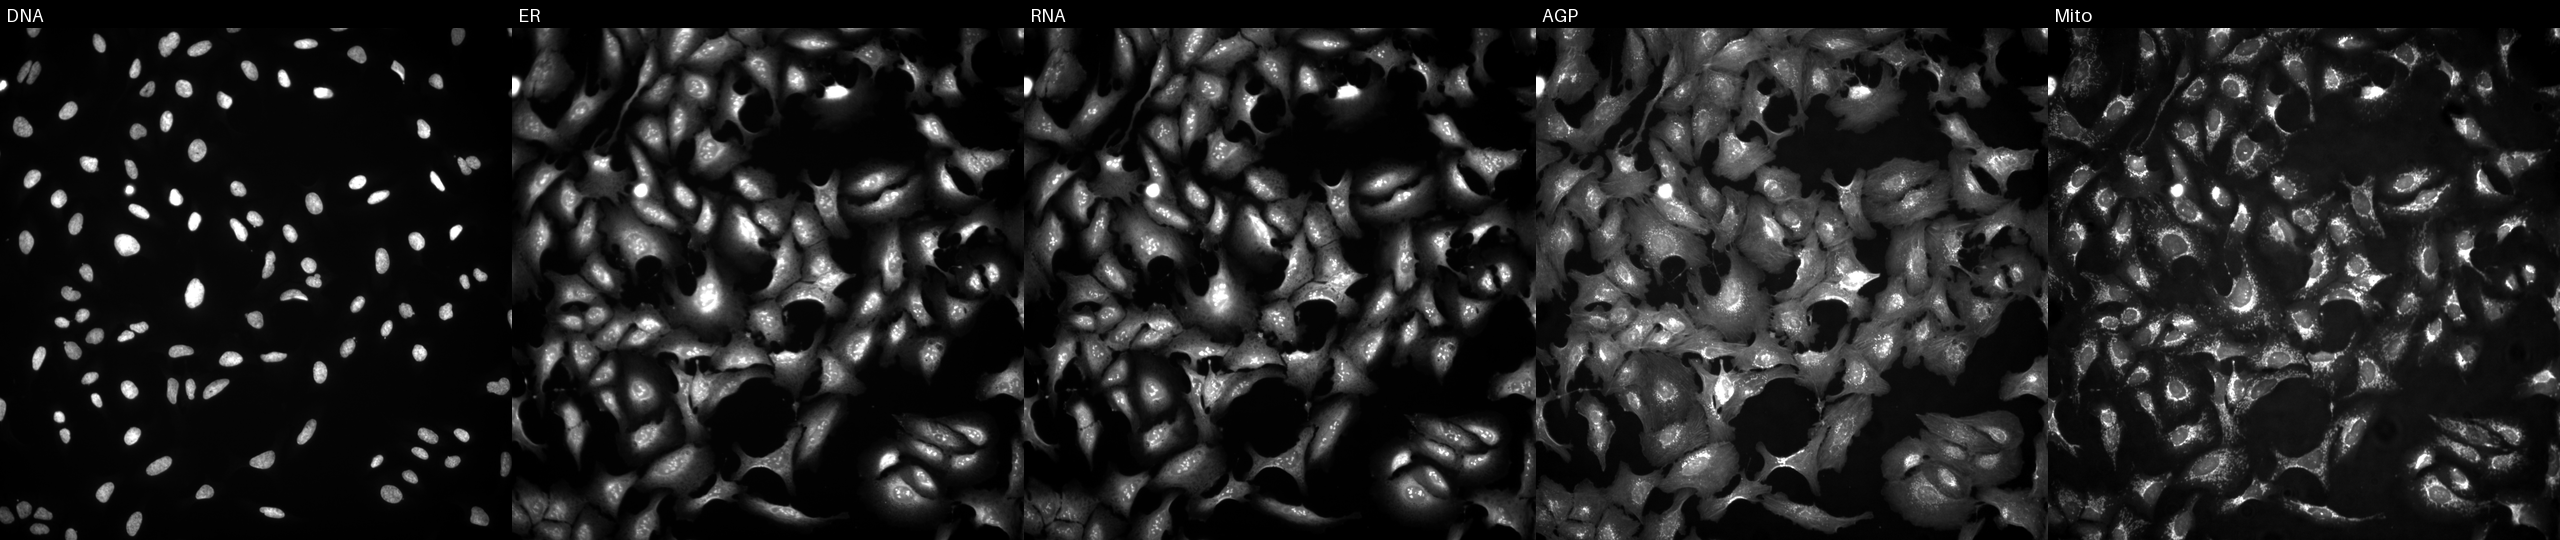
JUMP Cell Painting — ORF plate. U2OS cells with OBSL1 overexpressed (ORF). Channels (left→right): DNA (nuclei); ER (endoplasmic reticulum); RNA (nucleoli and cytoplasmic RNA); AGP (actin cytoskeleton, Golgi, and plasma membrane); Mito (mitochondria).